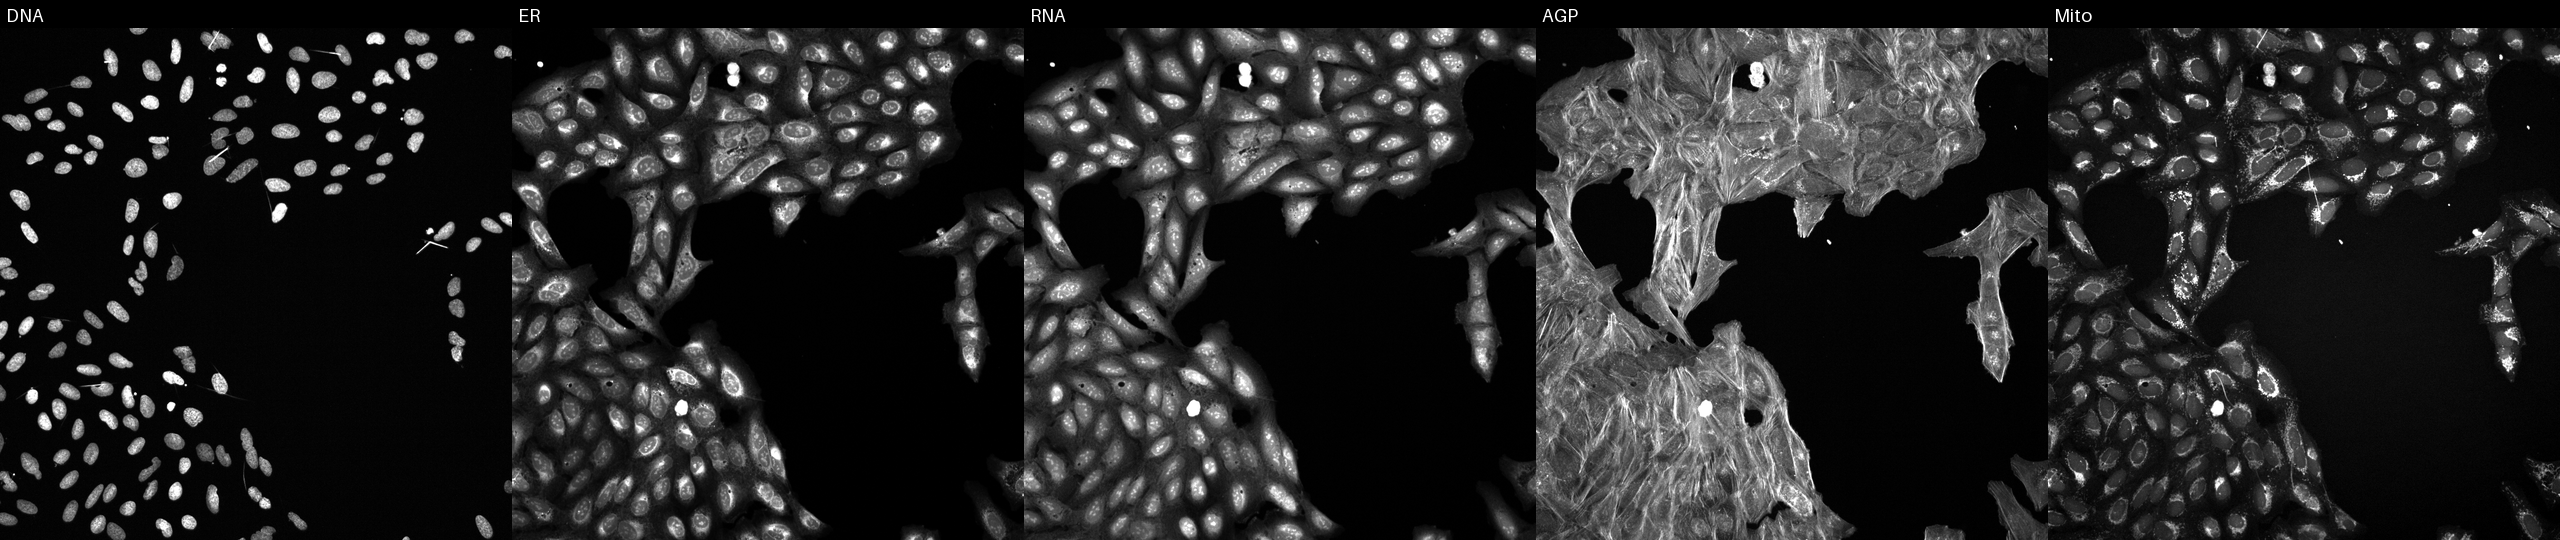
U2OS cells, Cell Painting assay, exposed to a small-molecule compound (InChIKey NJXYGUDRLCRWFC-UHFFFAOYSA-N). The five panels, left to right, show DNA (nuclei); ER (endoplasmic reticulum); RNA (nucleoli and cytoplasmic RNA); AGP (actin cytoskeleton, Golgi, and plasma membrane); Mito (mitochondria). Each panel is percentile-stretched 16-bit fluorescence.